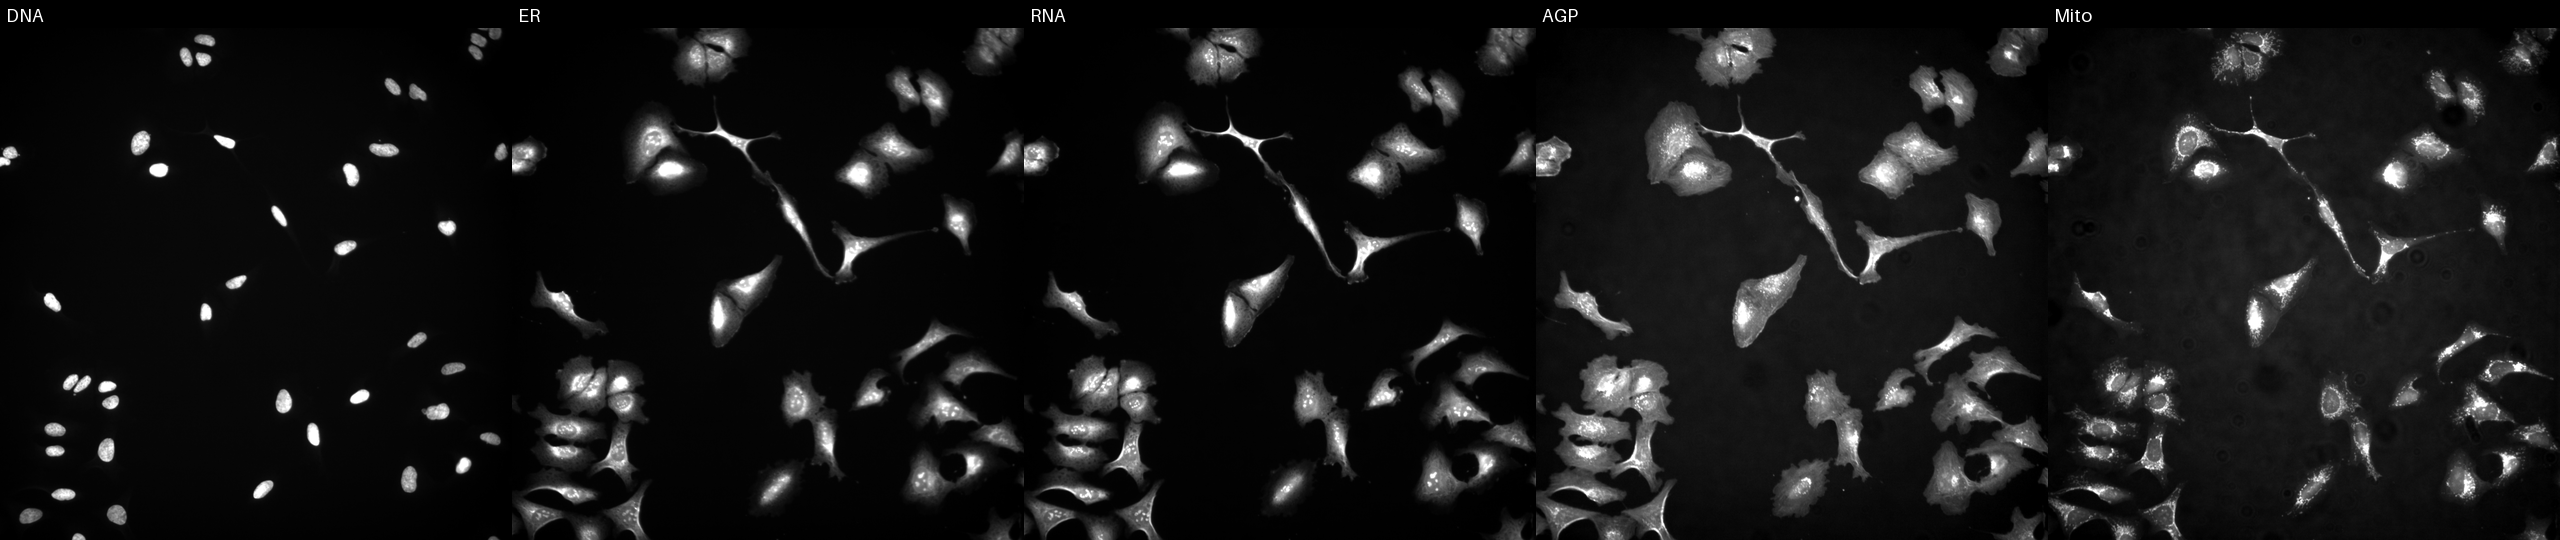
Five-channel Cell Painting image of U2OS cells with UBE2O overexpressed (ORF) (JUMP id JCP2022_911598). Panels show, left to right, Hoechst 33342, concanavalin A, SYTO 14, phalloidin and WGA, MitoTracker. Source 4, plate BR00124787, well I16.